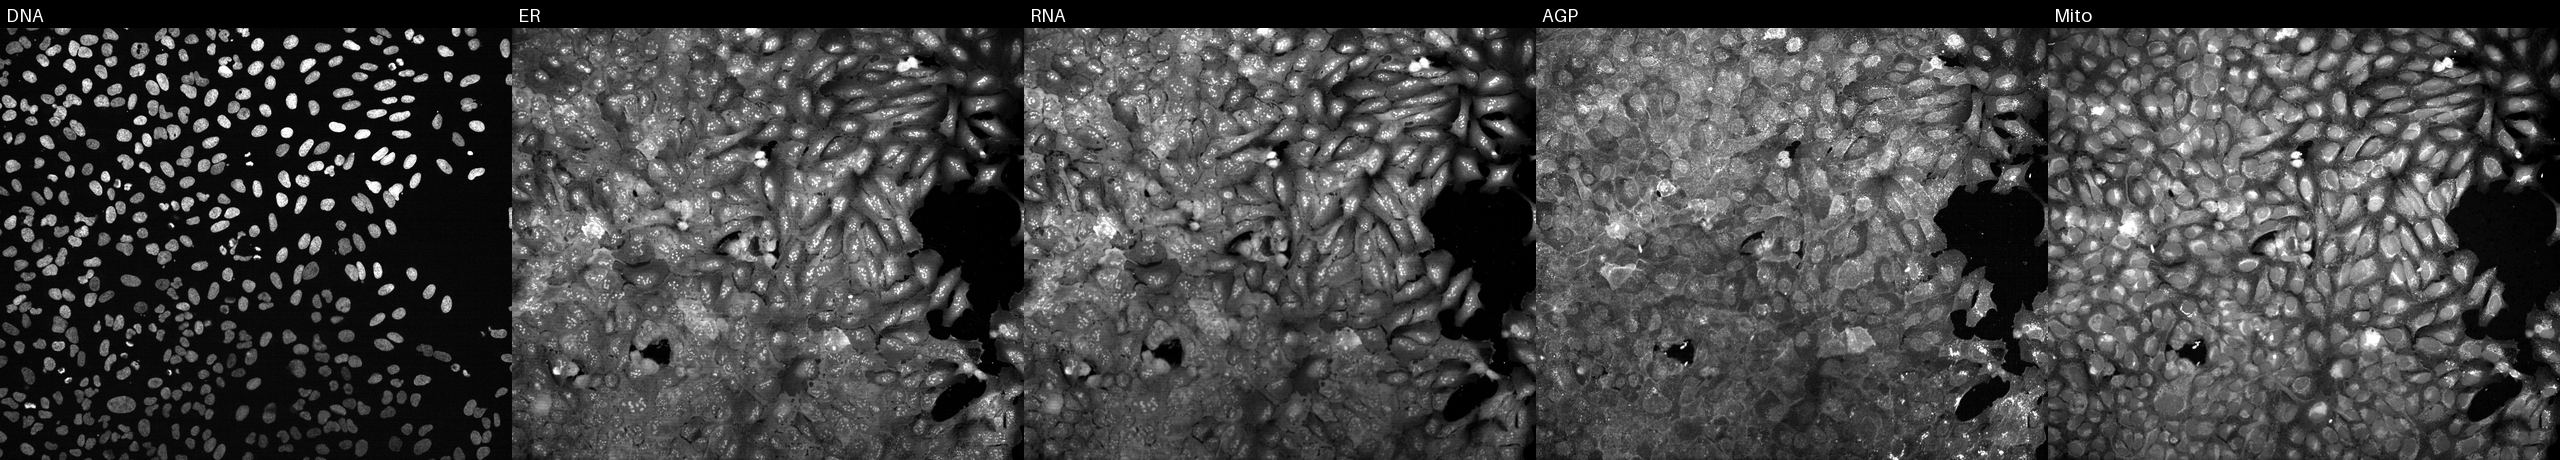
JUMP Cell Painting — CRISPR plate. U2OS cells CRISPR-edited to disrupt ARSK (JUMP id JCP2022_800607). From left to right: DNA, ER, RNA, AGP, and Mito.